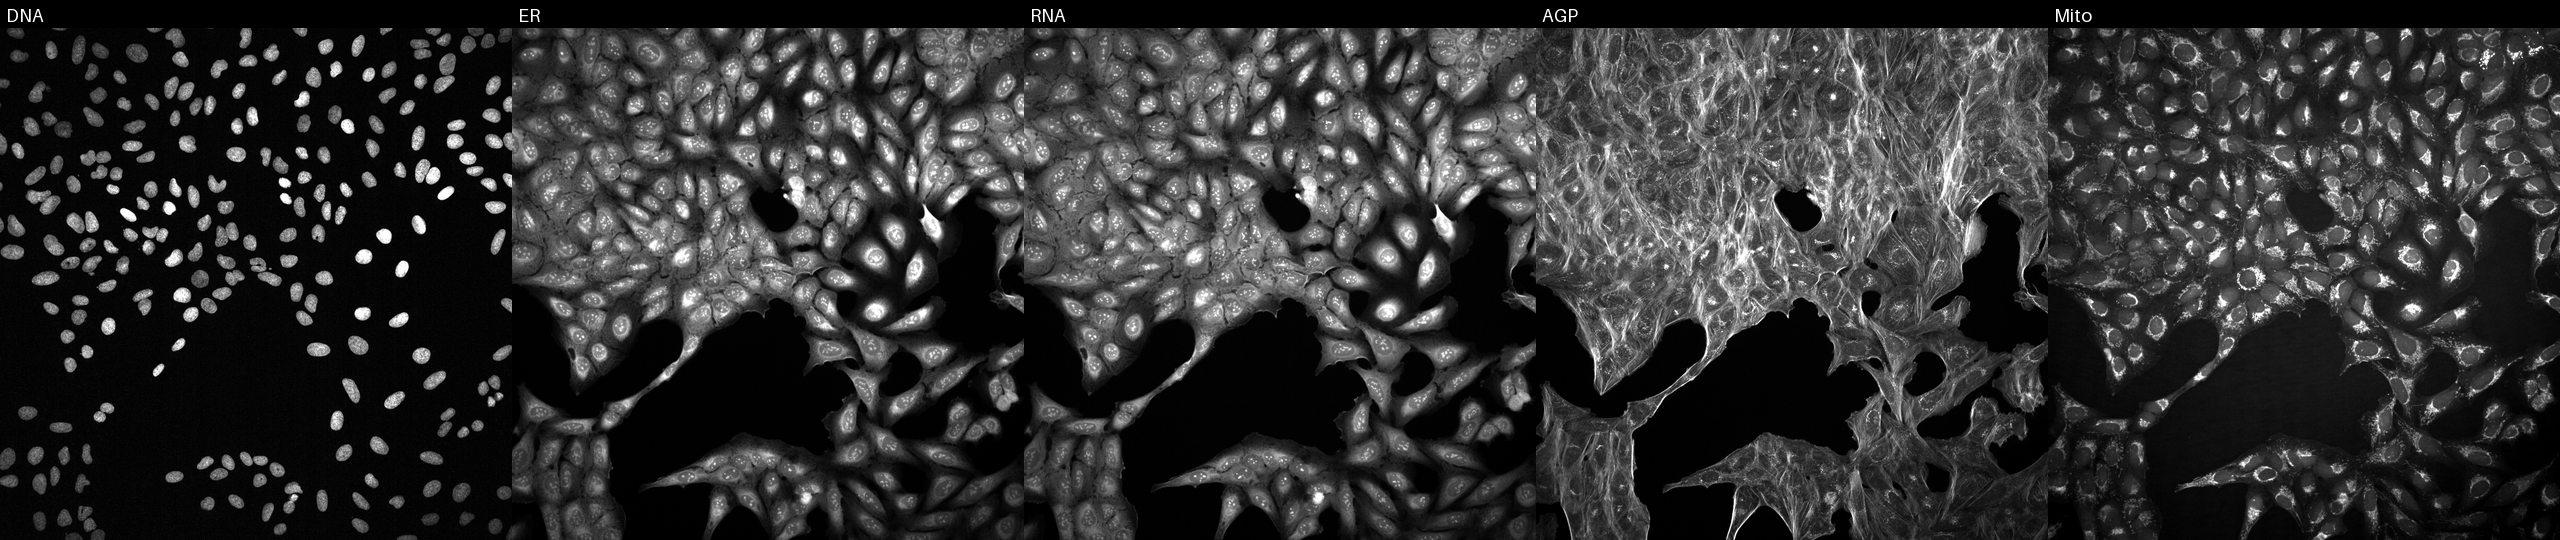
High-content fluorescence microscopy (Cell Painting). Cell line: U2OS. Perturbation: with an unidentified perturbation (not annotated in JUMP metadata). Channels (left→right): DNA (nuclei); ER (endoplasmic reticulum); RNA (nucleoli and cytoplasmic RNA); AGP (actin cytoskeleton, Golgi, and plasma membrane); Mito (mitochondria).